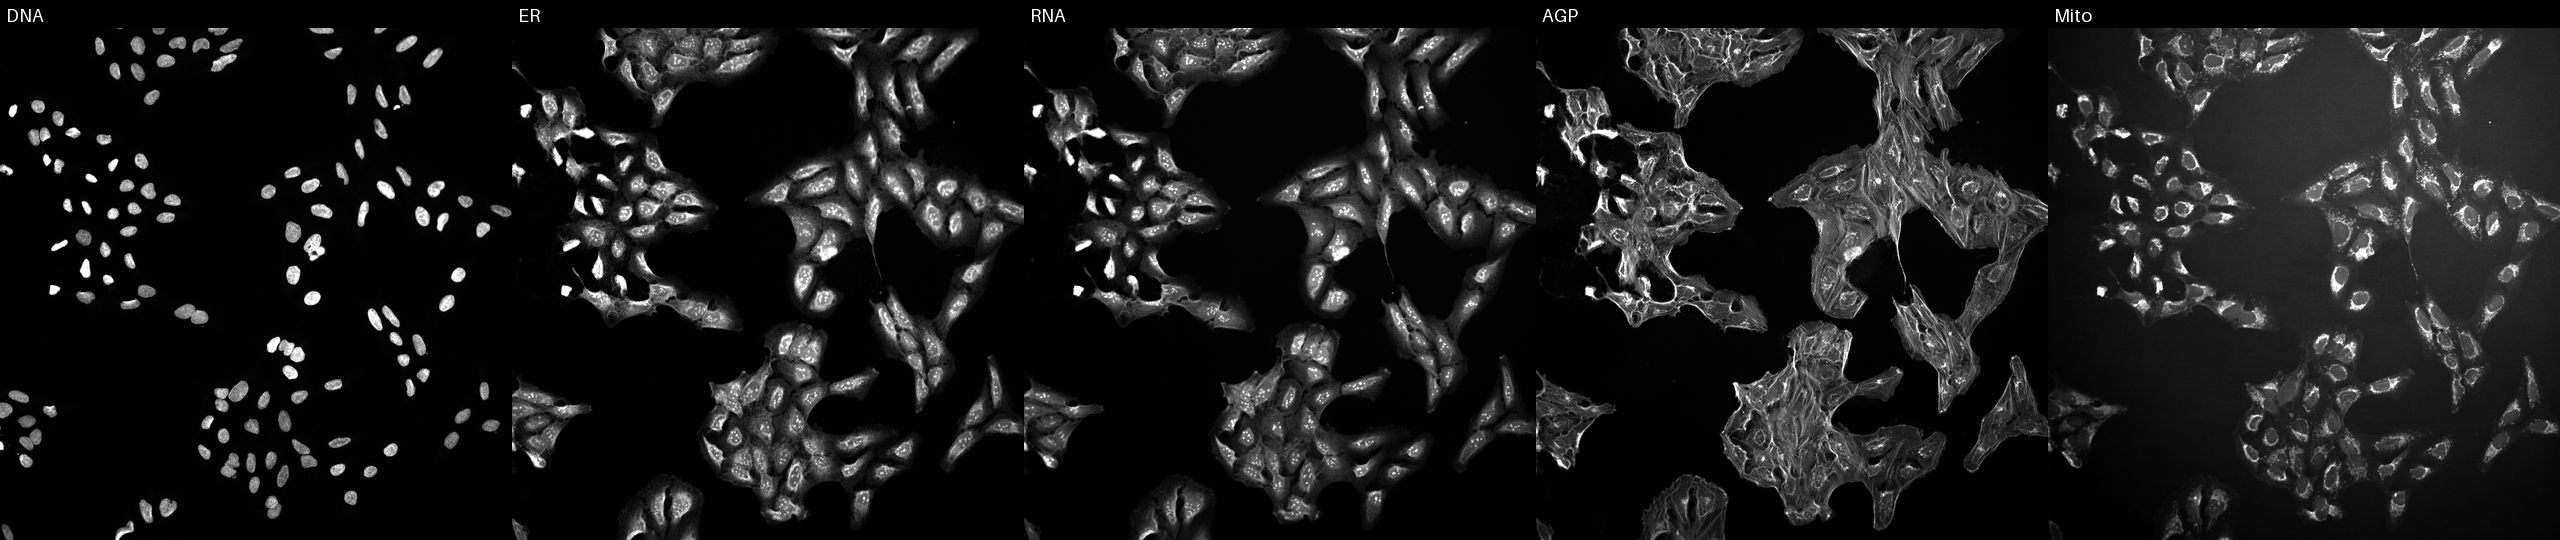
JUMP Cell Painting — TARGET2 plate. U2OS cells perturbed with a small-molecule compound (InChIKey ZJMDTBBCNMGFMS-UHFFFAOYSA-N) [SMILES: CN1CCN(c2ccc(C=C(C#N)c3ccccc3Br)cc2)CC1]. Panels show, left to right, DNA, ER, RNA, AGP, and Mito. Source 10, plate Dest210726-160150, well C18.